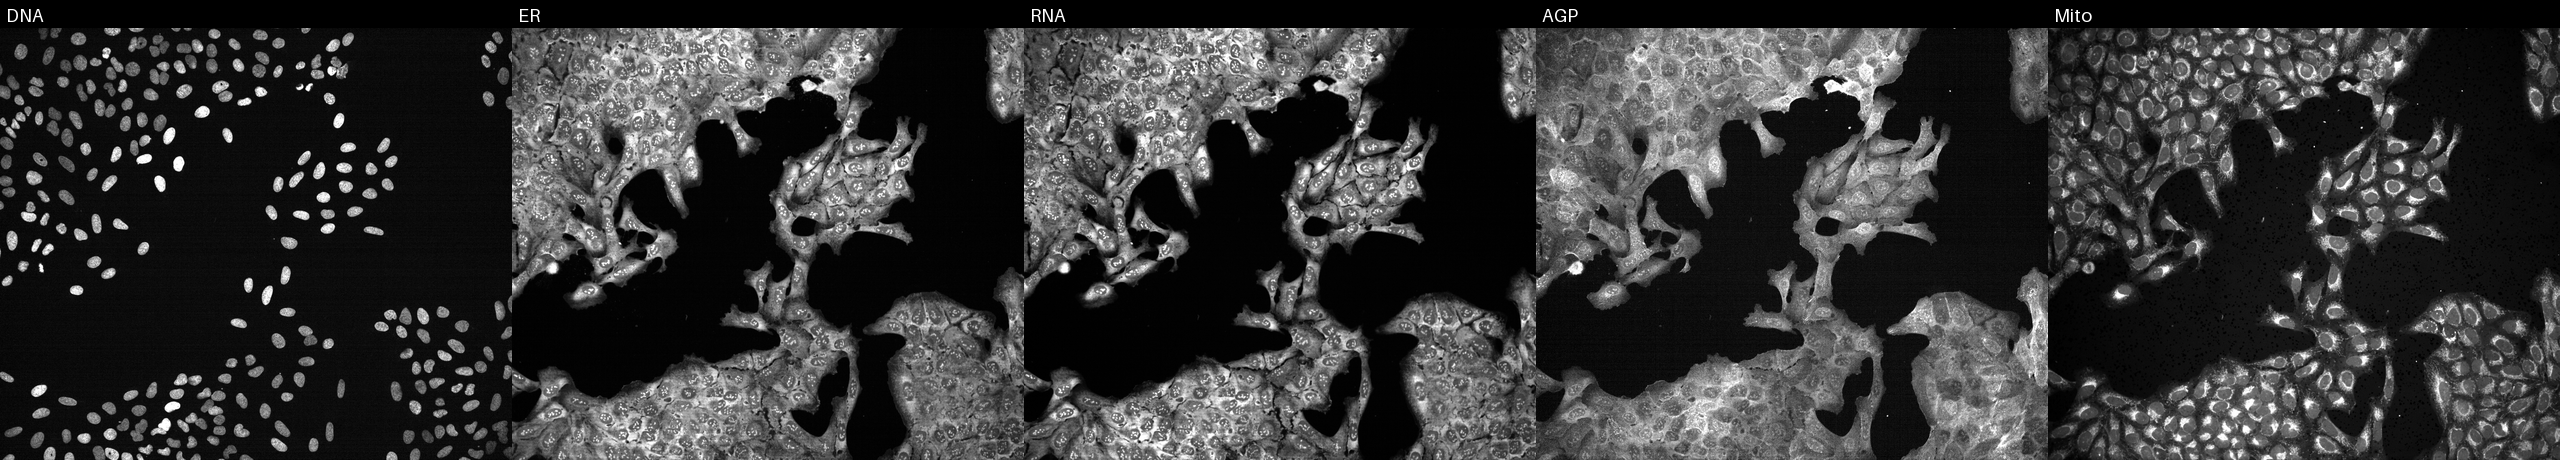
From left to right: Hoechst 33342, concanavalin A, SYTO 14, phalloidin and WGA, MitoTracker. U2OS osteosarcoma cells exposed to the positive-control compound quinidine. Cell Painting assay, JUMP-CP dataset.